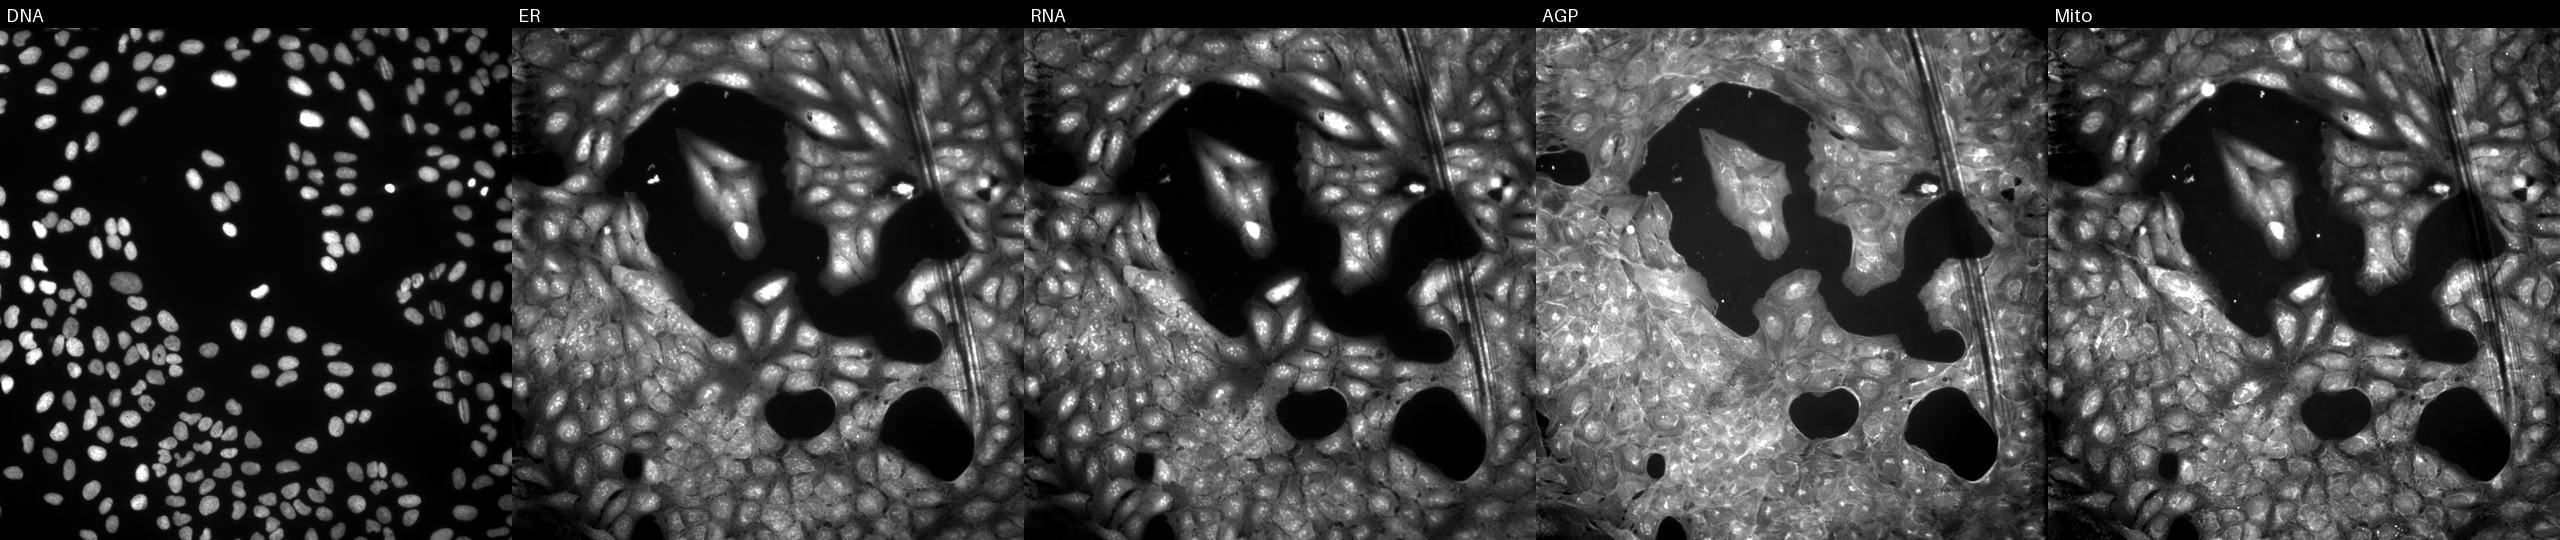
U2OS cells, Cell Painting assay, exposed to a small-molecule compound (InChIKey FEUHOZRIMZHNTB-UHFFFAOYSA-N). Channels (left→right): DNA, ER, RNA, AGP, and Mito. Each panel is percentile-stretched 16-bit fluorescence.